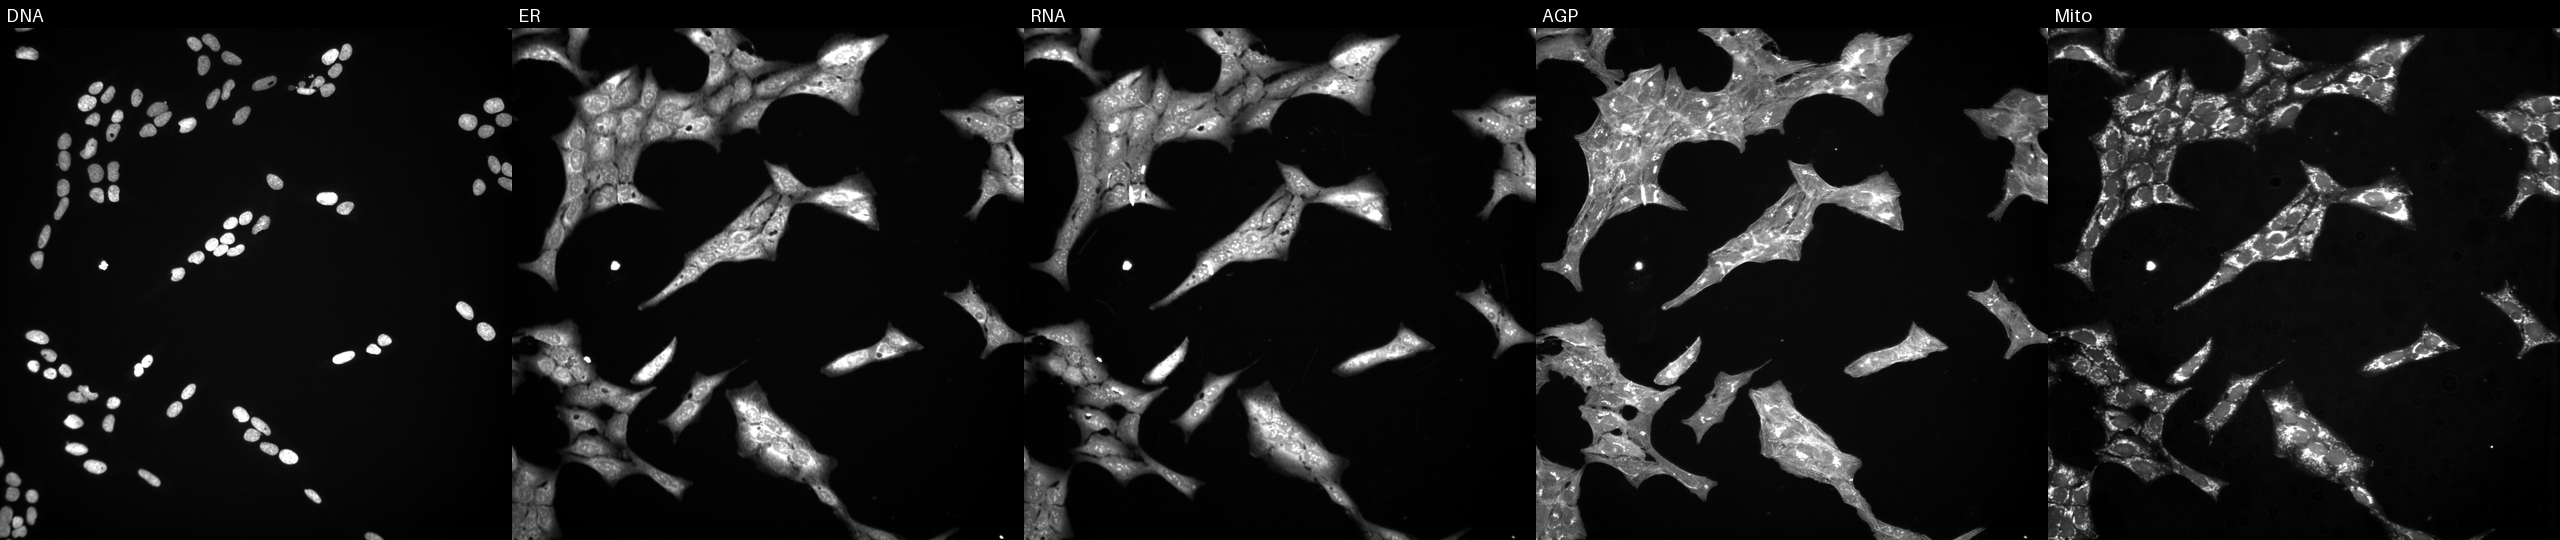
This image strip shows the five Cell Painting channels for a single field of U2OS cells treated with a small-molecule compound [SMILES: O=C1NC(=O)c2c1c1c3ccccc3[nH]c1c1[nH]c3ccccc3c21] (JUMP id JCP2022_043287). From left to right: DNA (nuclei); ER (endoplasmic reticulum); RNA (nucleoli and cytoplasmic RNA); AGP (actin cytoskeleton, Golgi, and plasma membrane); Mito (mitochondria).